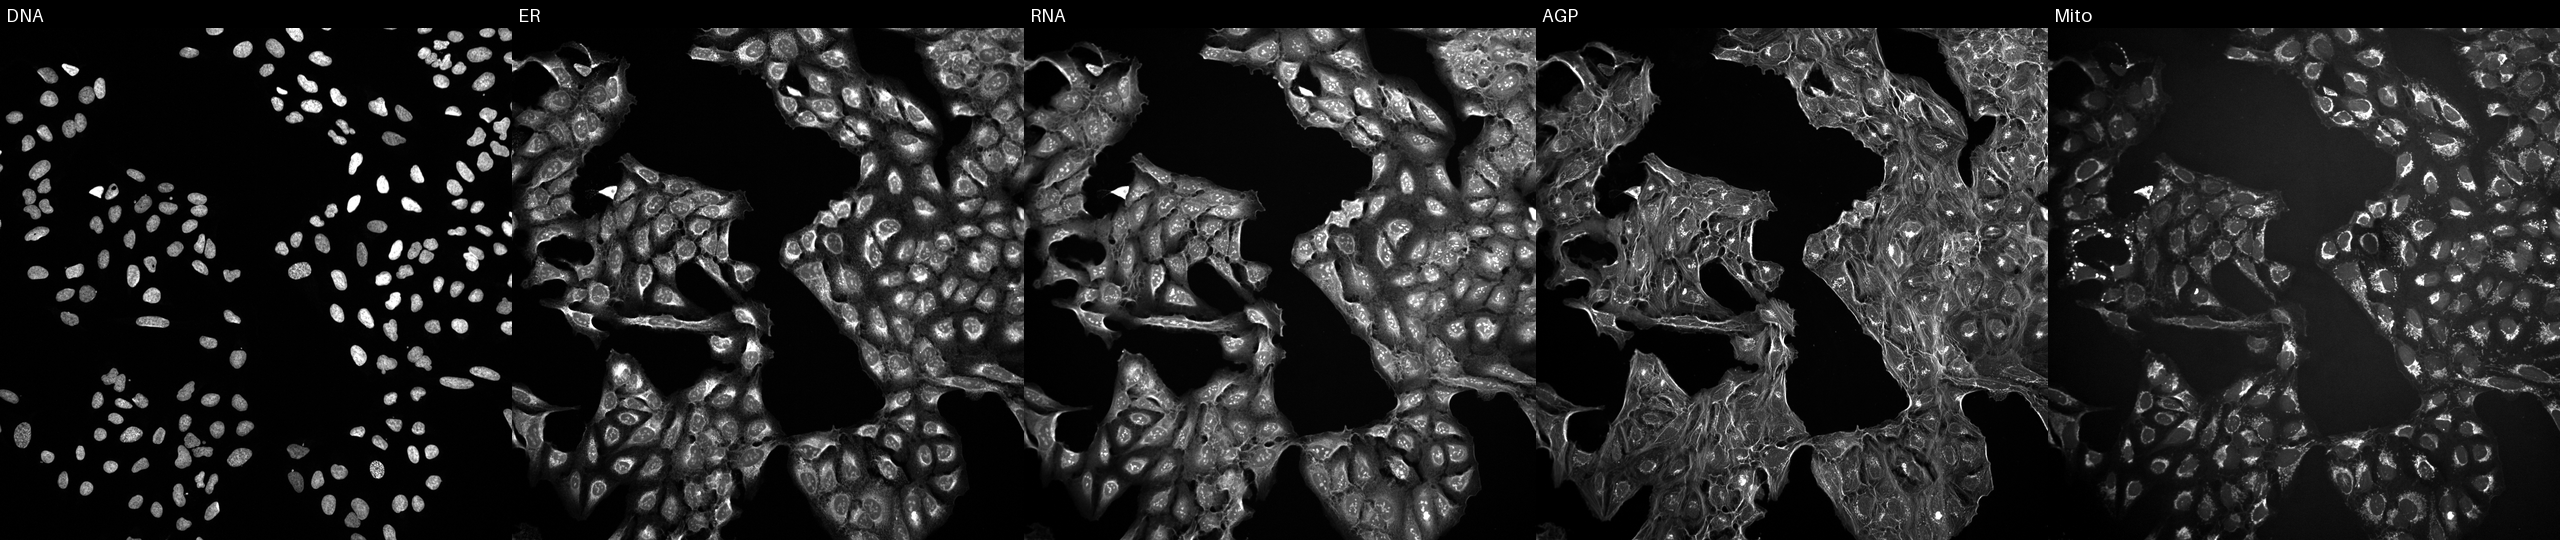
This image strip shows the five Cell Painting channels for a single field of U2OS cells untreated (empty-well control) (JUMP id JCP2022_999999). From left to right: Hoechst 33342, concanavalin A, SYTO 14, phalloidin and WGA, MitoTracker. Source 10, plate Dest210531-152324, well N06.